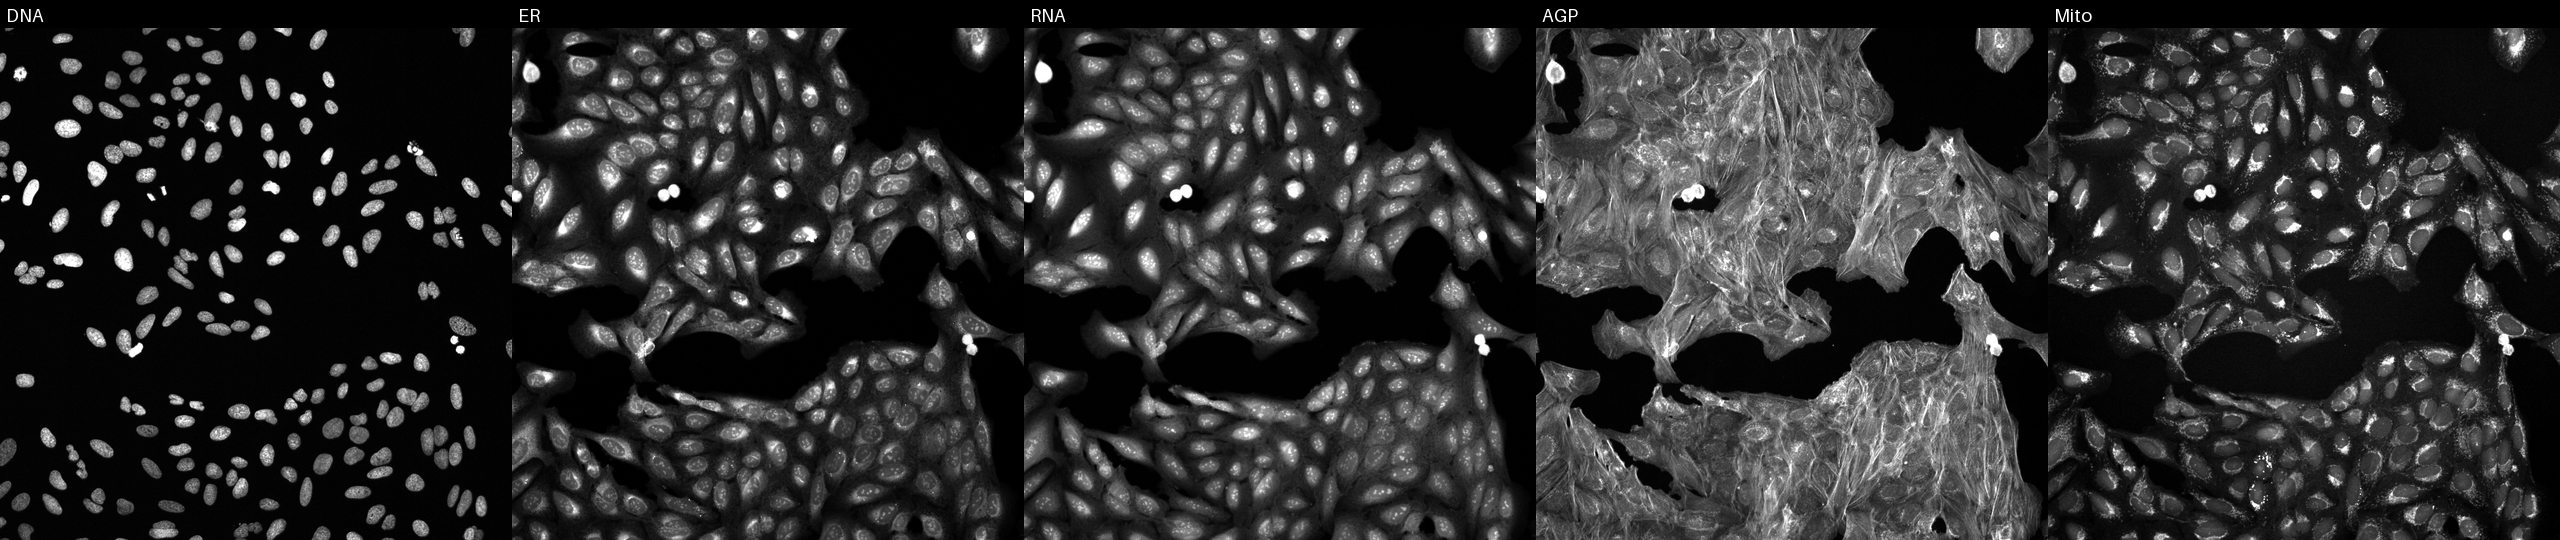
U2OS cells, Cell Painting assay, exposed to DMSO alone as a negative control (JUMP id JCP2022_033924). Channels (left→right): DNA (nuclei); ER (endoplasmic reticulum); RNA (nucleoli and cytoplasmic RNA); AGP (actin cytoskeleton, Golgi, and plasma membrane); Mito (mitochondria). Each panel is percentile-stretched 16-bit fluorescence. Source 6, plate 110000293093, well A05.